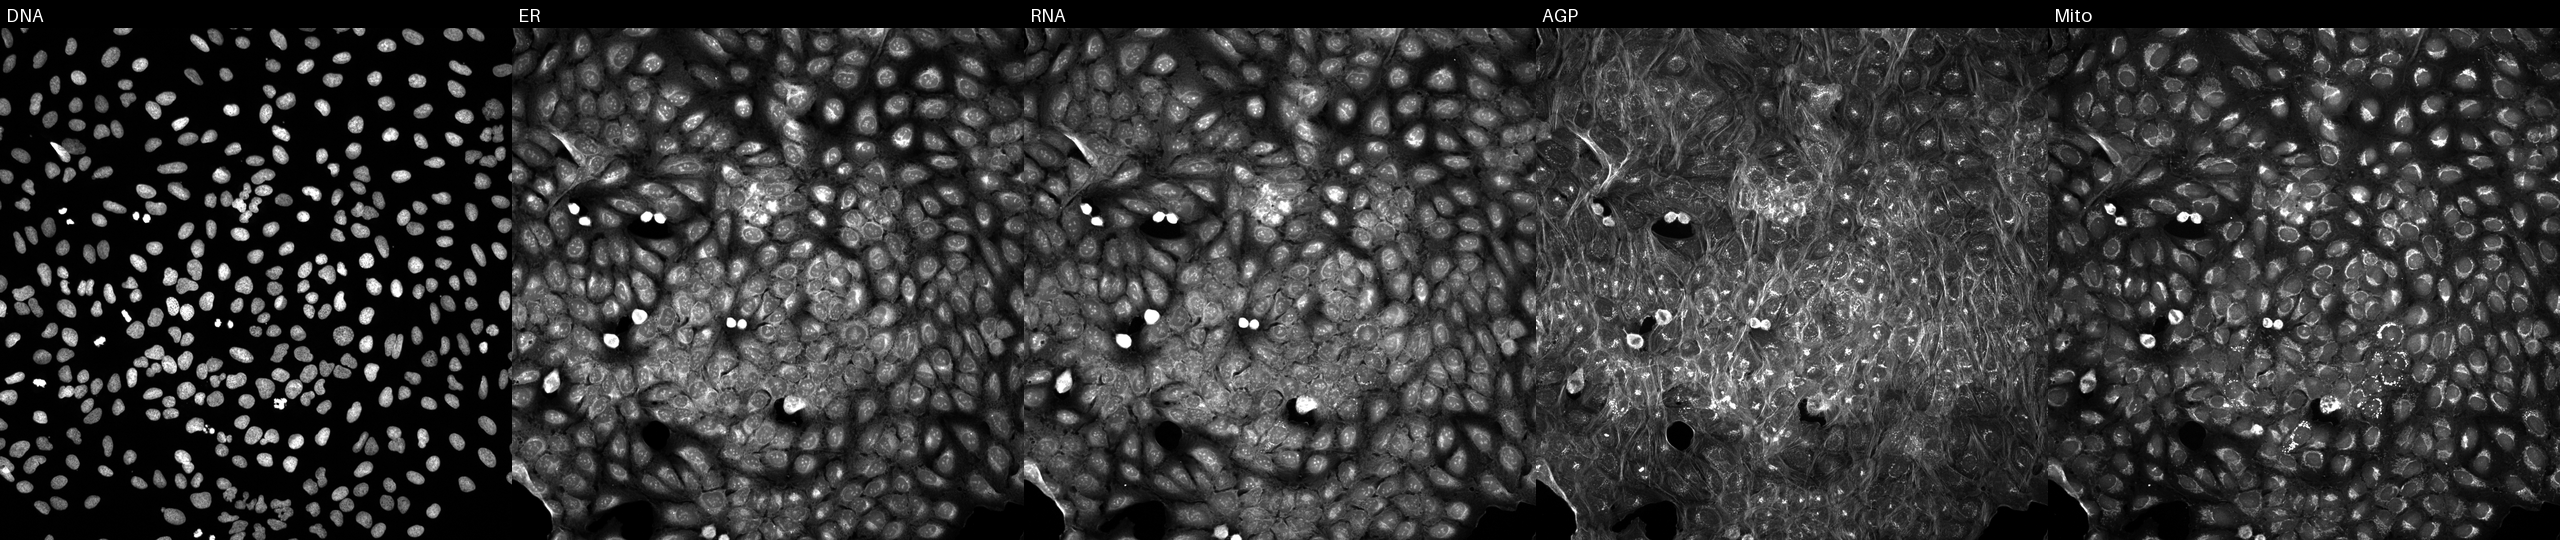
U2OS cells, Cell Painting assay, treated with a small-molecule compound [SMILES: COC1(C2=NCCN2)COc2ccccc2O1] (JUMP id JCP2022_031861). Panels show, left to right, Hoechst 33342, concanavalin A, SYTO 14, phalloidin and WGA, MitoTracker. Each panel is percentile-stretched 16-bit fluorescence. Source 5, plate ACPJUM032, well K18.